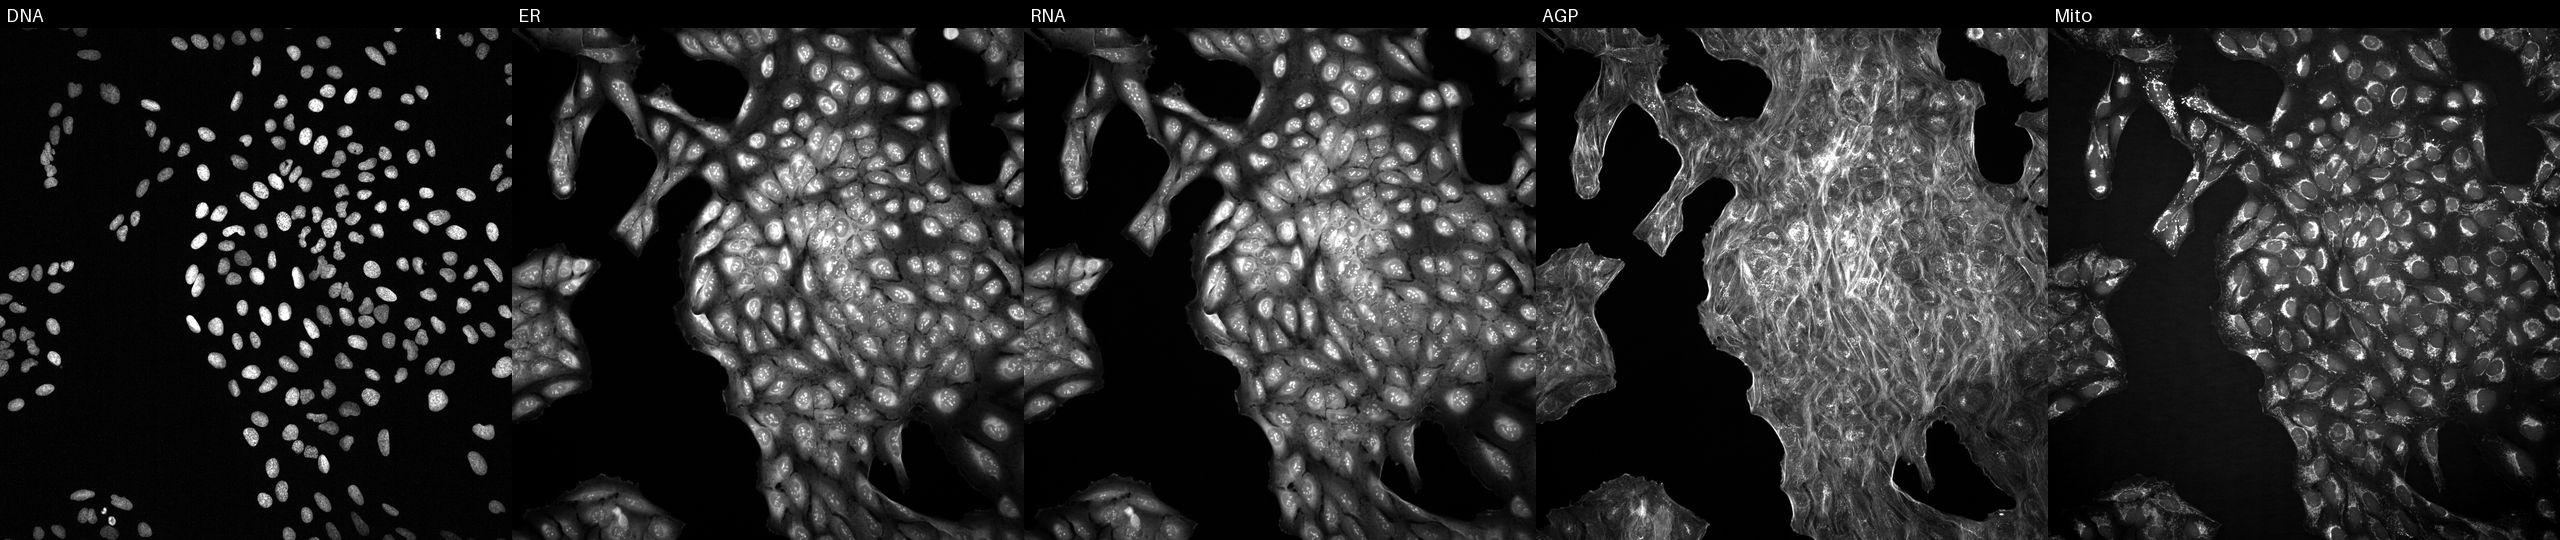
JUMP Cell Painting — COMPOUND plate. U2OS cells with an unidentified perturbation (not annotated in JUMP metadata). From left to right: Hoechst 33342, concanavalin A, SYTO 14, phalloidin and WGA, MitoTracker. Source 2, plate 1053601763, well B16.